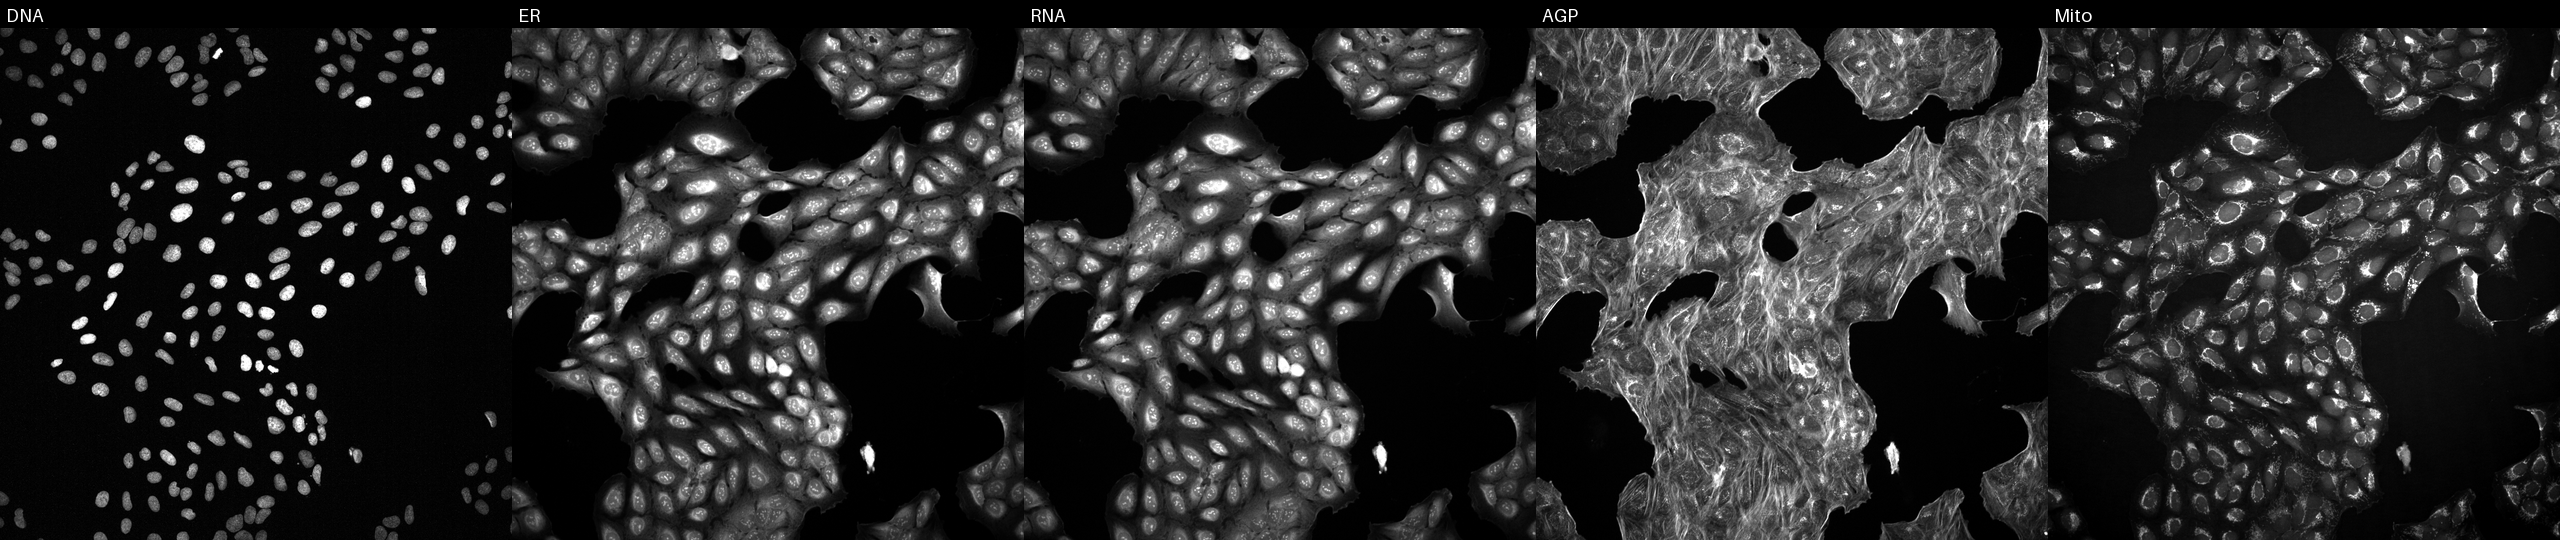
U2OS cells, Cell Painting assay, with an unidentified perturbation (not annotated in JUMP metadata). From left to right: DNA (nuclei); ER (endoplasmic reticulum); RNA (nucleoli and cytoplasmic RNA); AGP (actin cytoskeleton, Golgi, and plasma membrane); Mito (mitochondria). Each panel is percentile-stretched 16-bit fluorescence. Source 2, plate 1053601756, well L05.